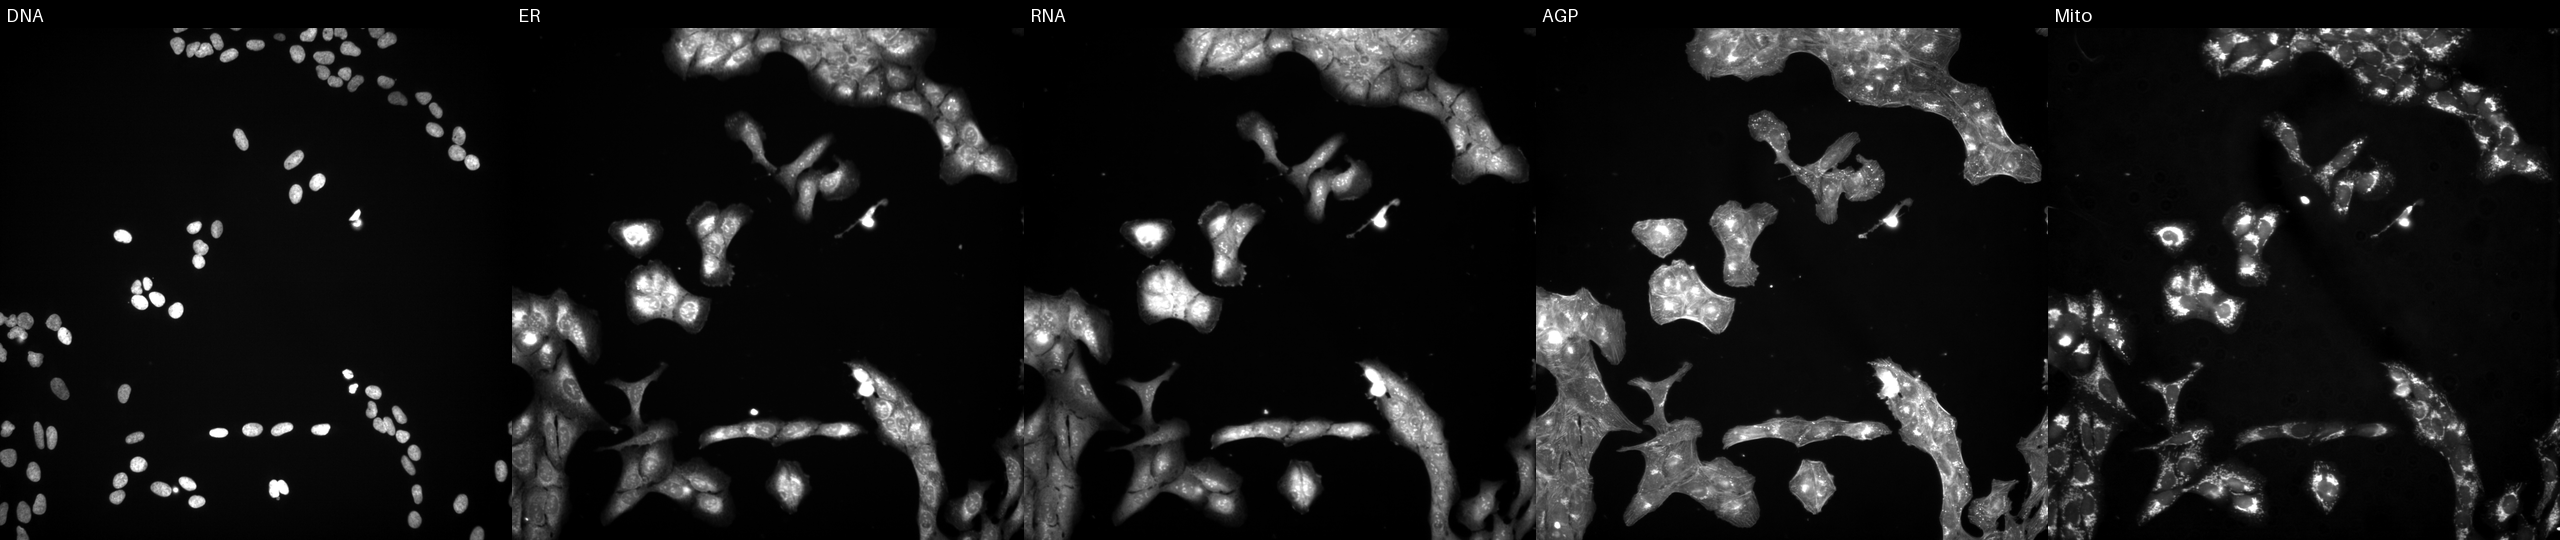
JUMP Cell Painting — TARGET2 plate. U2OS cells treated with a small-molecule compound (InChIKey DMWVGXGXHPOEPT-UHFFFAOYSA-N) (JUMP id JCP2022_016935). Channels (left→right): DNA (nuclei); ER (endoplasmic reticulum); RNA (nucleoli and cytoplasmic RNA); AGP (actin cytoskeleton, Golgi, and plasma membrane); Mito (mitochondria).